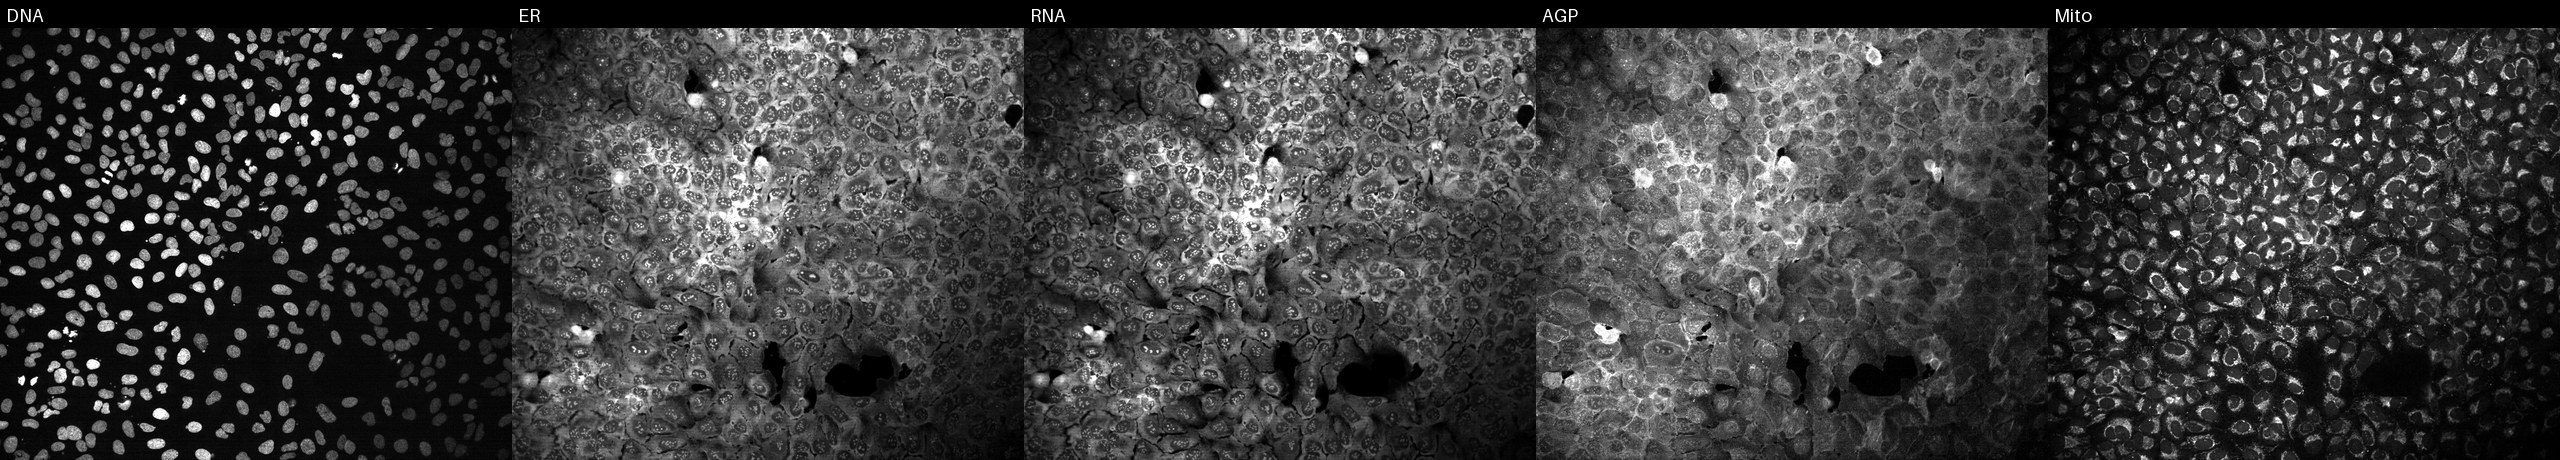
U2OS cells, Cell Painting assay, with GANC knocked out by CRISPR (JUMP id JCP2022_802608). Panels show, left to right, DNA, ER, RNA, AGP, and Mito. Each panel is percentile-stretched 16-bit fluorescence.